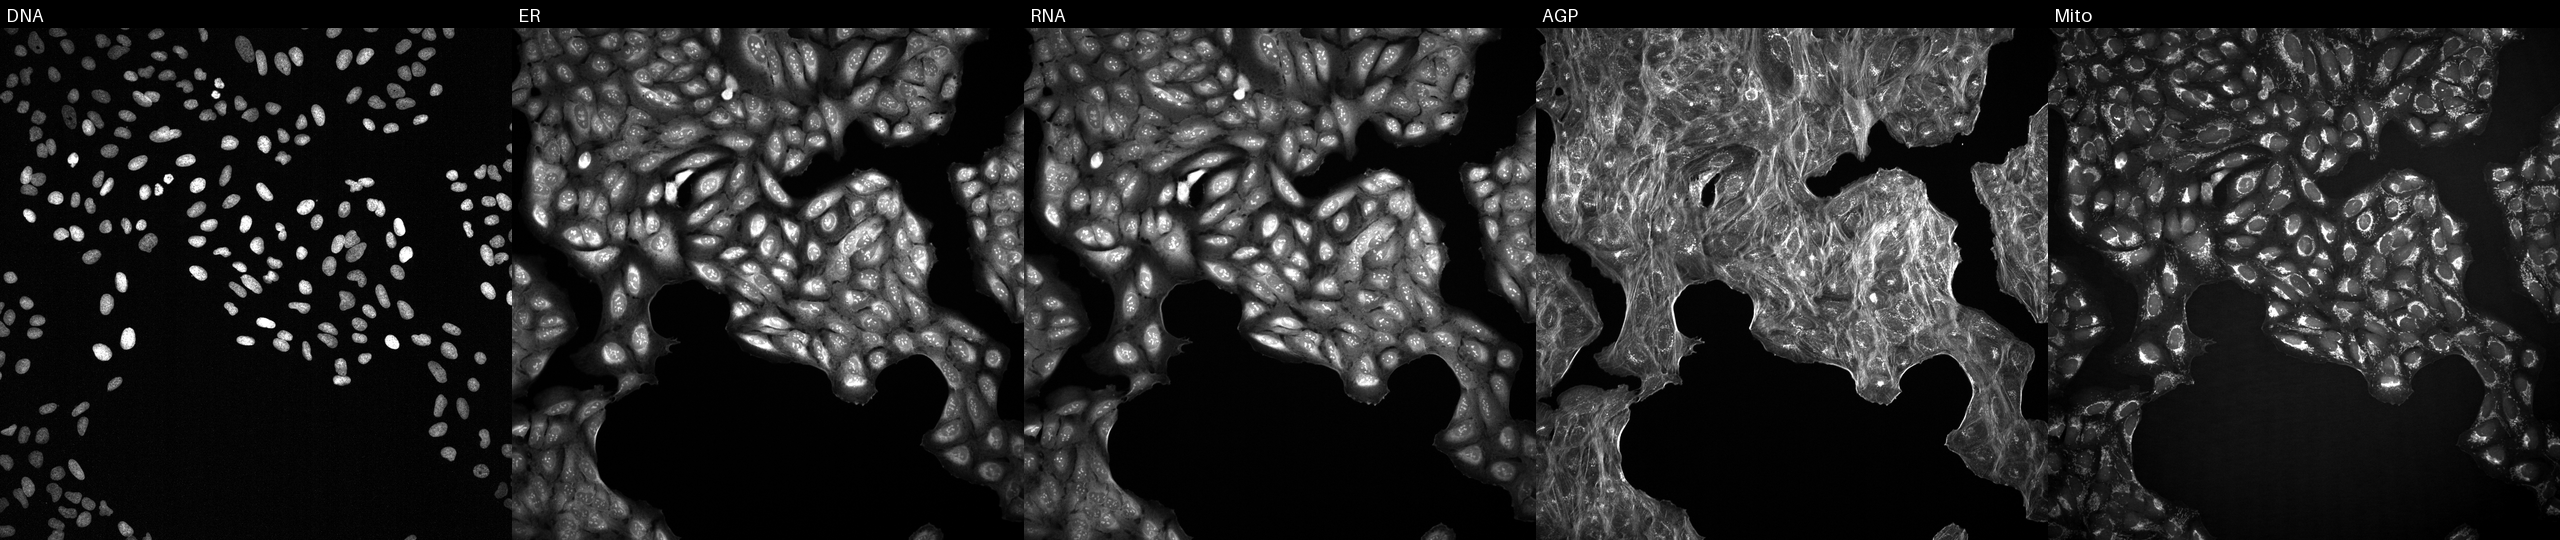
This image strip shows the five Cell Painting channels for a single field of U2OS cells treated with DMSO vehicle only (negative control) (JUMP id JCP2022_033924). The five panels, left to right, show DNA (nuclei); ER (endoplasmic reticulum); RNA (nucleoli and cytoplasmic RNA); AGP (actin cytoskeleton, Golgi, and plasma membrane); Mito (mitochondria). Source 2, plate 1053600674, well H22.